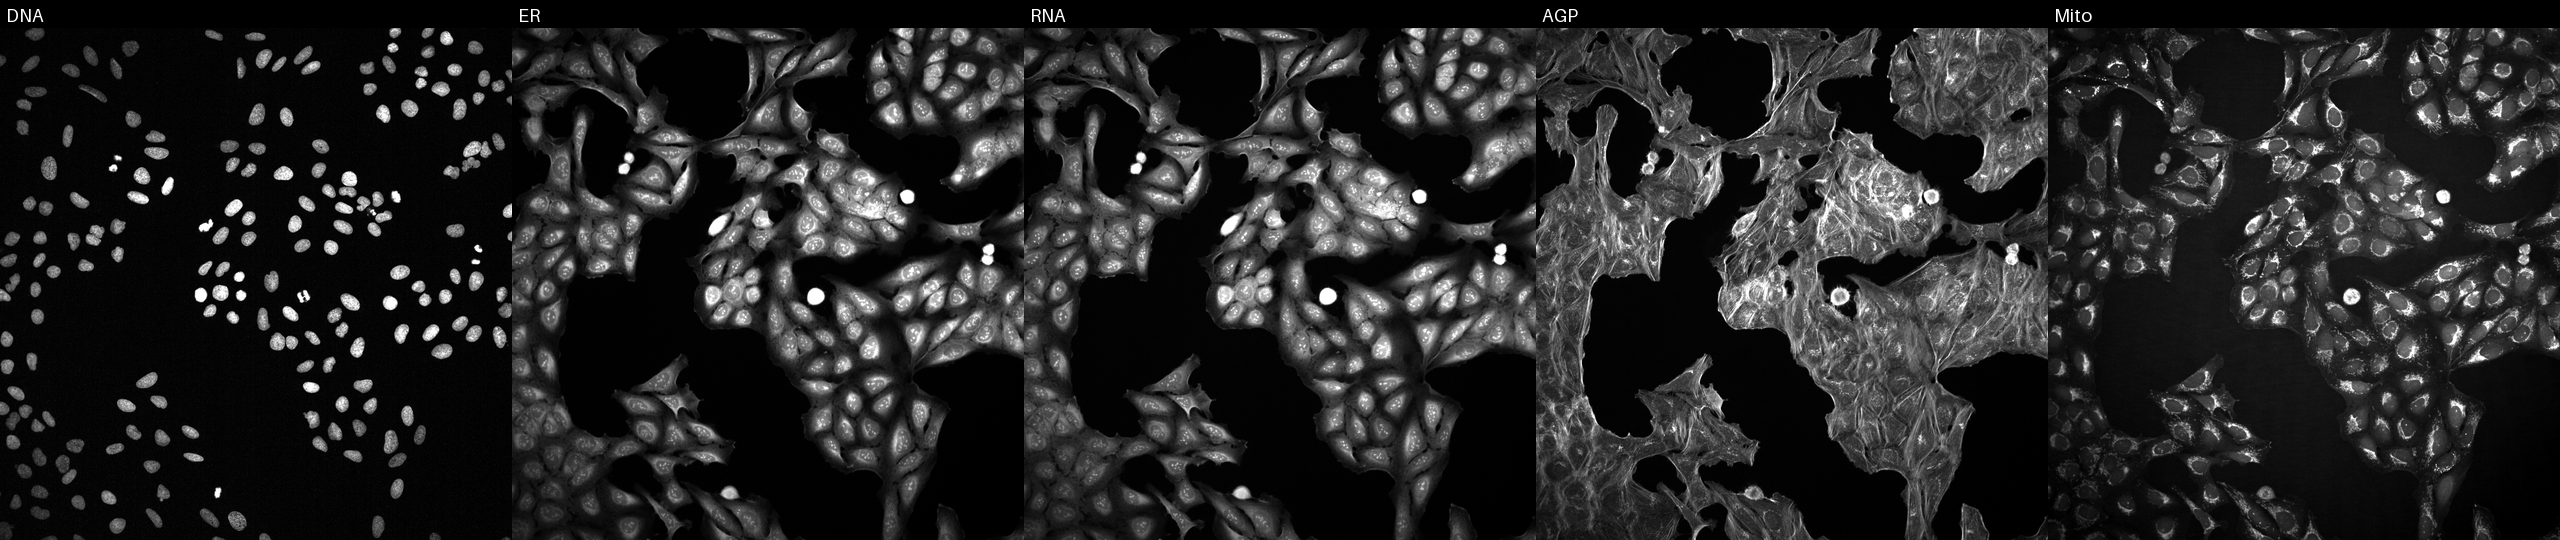
JUMP Cell Painting — COMPOUND plate. U2OS cells exposed to DMSO alone as a negative control (JUMP id JCP2022_033924). From left to right: DNA, ER, RNA, AGP, and Mito.